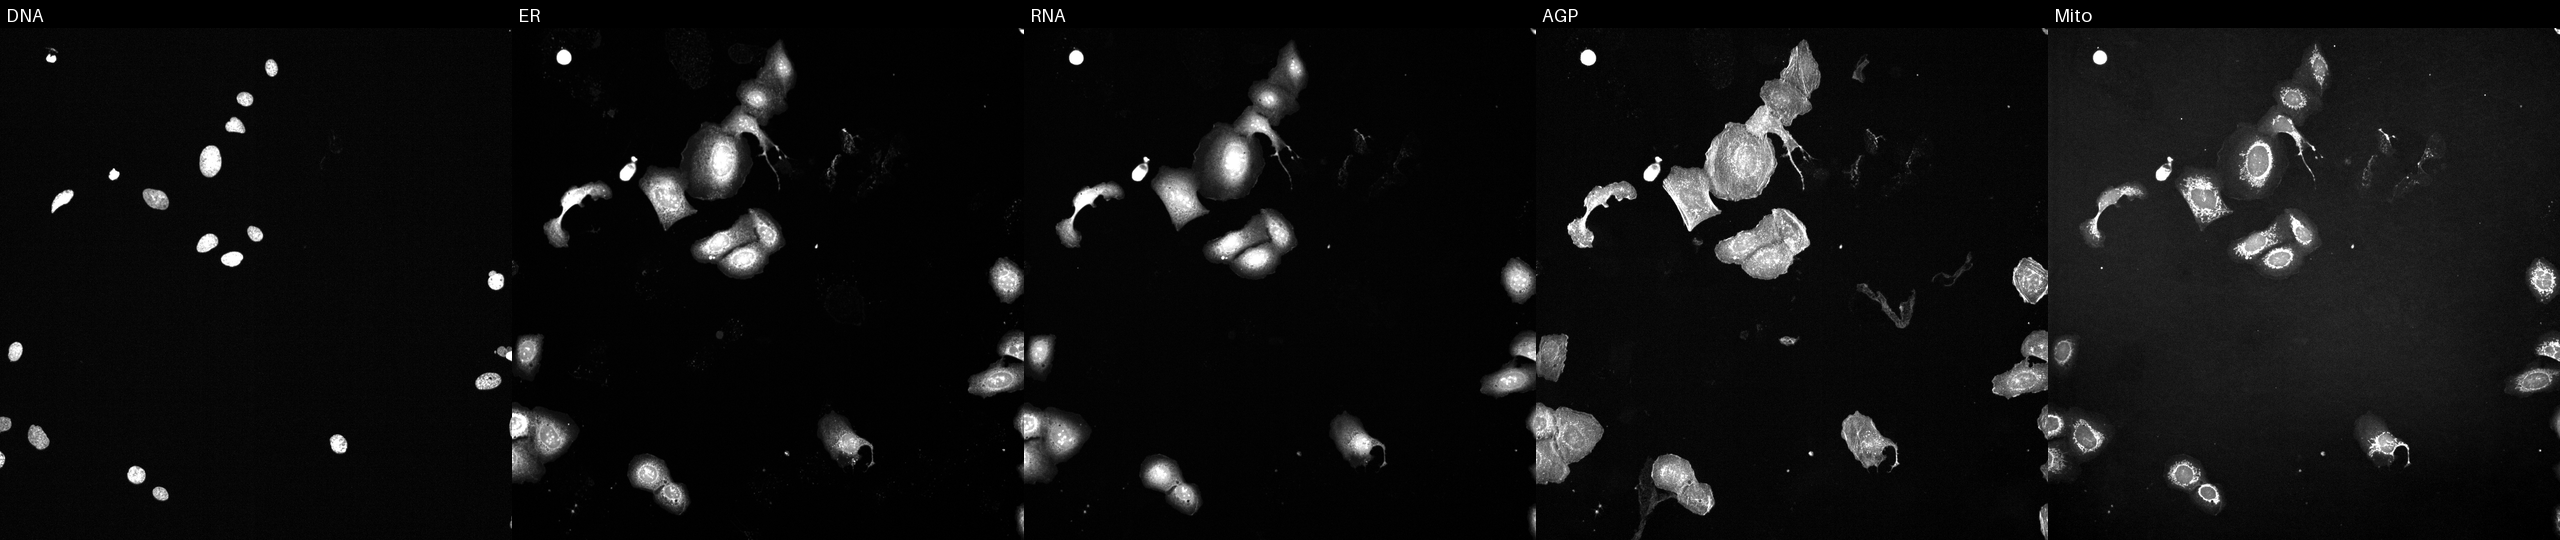
JUMP Cell Painting — TARGET2 plate. U2OS cells perturbed with a small-molecule compound (InChIKey CWHUFRVAEUJCEF-UHFFFAOYSA-N) [SMILES: N=c1cc(C(F)(F)F)c(-c2cc(N3CCOCC3)nc(N3CCOCC3)n2)c[nH]1]. From left to right: DNA (nuclei); ER (endoplasmic reticulum); RNA (nucleoli and cytoplasmic RNA); AGP (actin cytoskeleton, Golgi, and plasma membrane); Mito (mitochondria). Source 6, plate 110000293093, well D14.